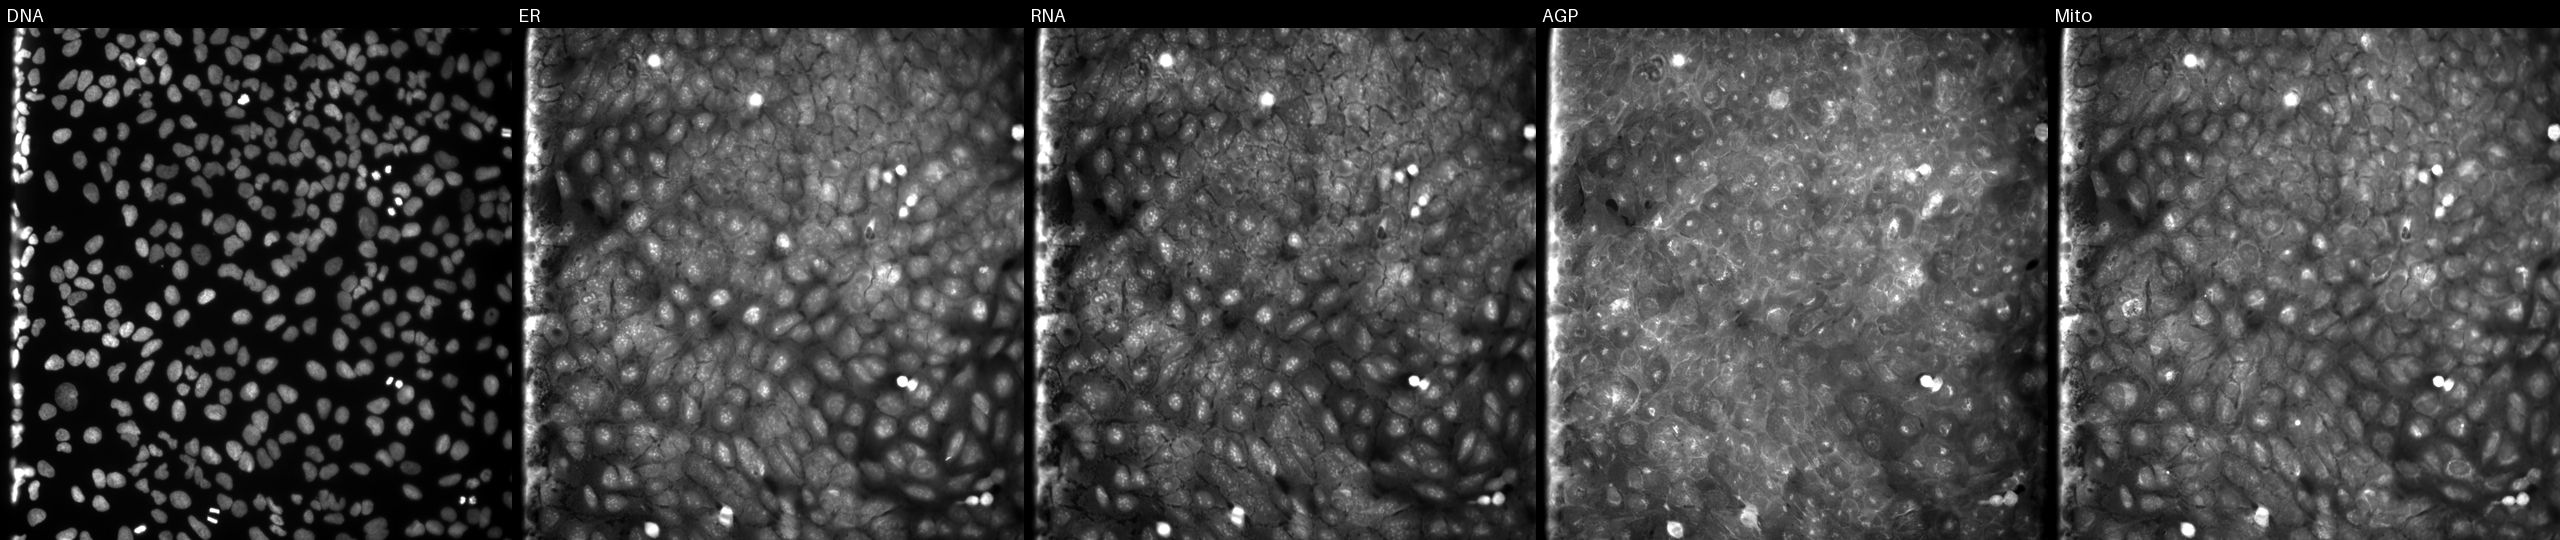
This image strip shows the five Cell Painting channels for a single field of U2OS cells treated with a small-molecule compound (InChIKey BIJYPYKUSFUYCL-UHFFFAOYSA-N). The five panels, left to right, show DNA (nuclei); ER (endoplasmic reticulum); RNA (nucleoli and cytoplasmic RNA); AGP (actin cytoskeleton, Golgi, and plasma membrane); Mito (mitochondria). Source 9, plate GR00003381, well K07.